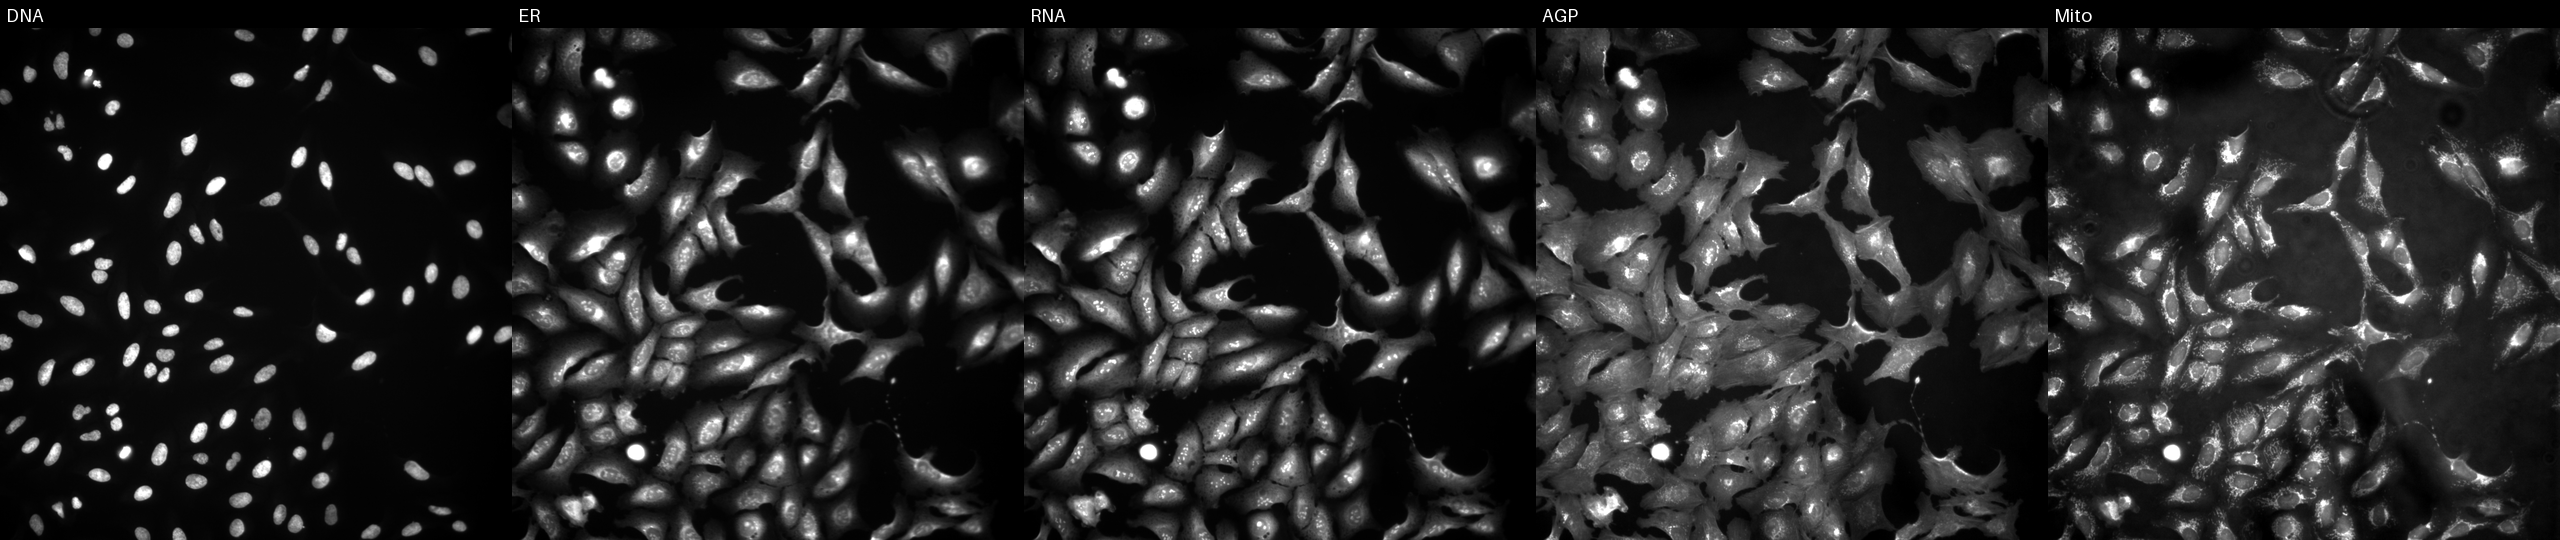
Panels show, left to right, DNA, ER, RNA, AGP, and Mito. U2OS osteosarcoma cells in an empty control well (no perturbation). Cell Painting assay, JUMP-CP dataset.